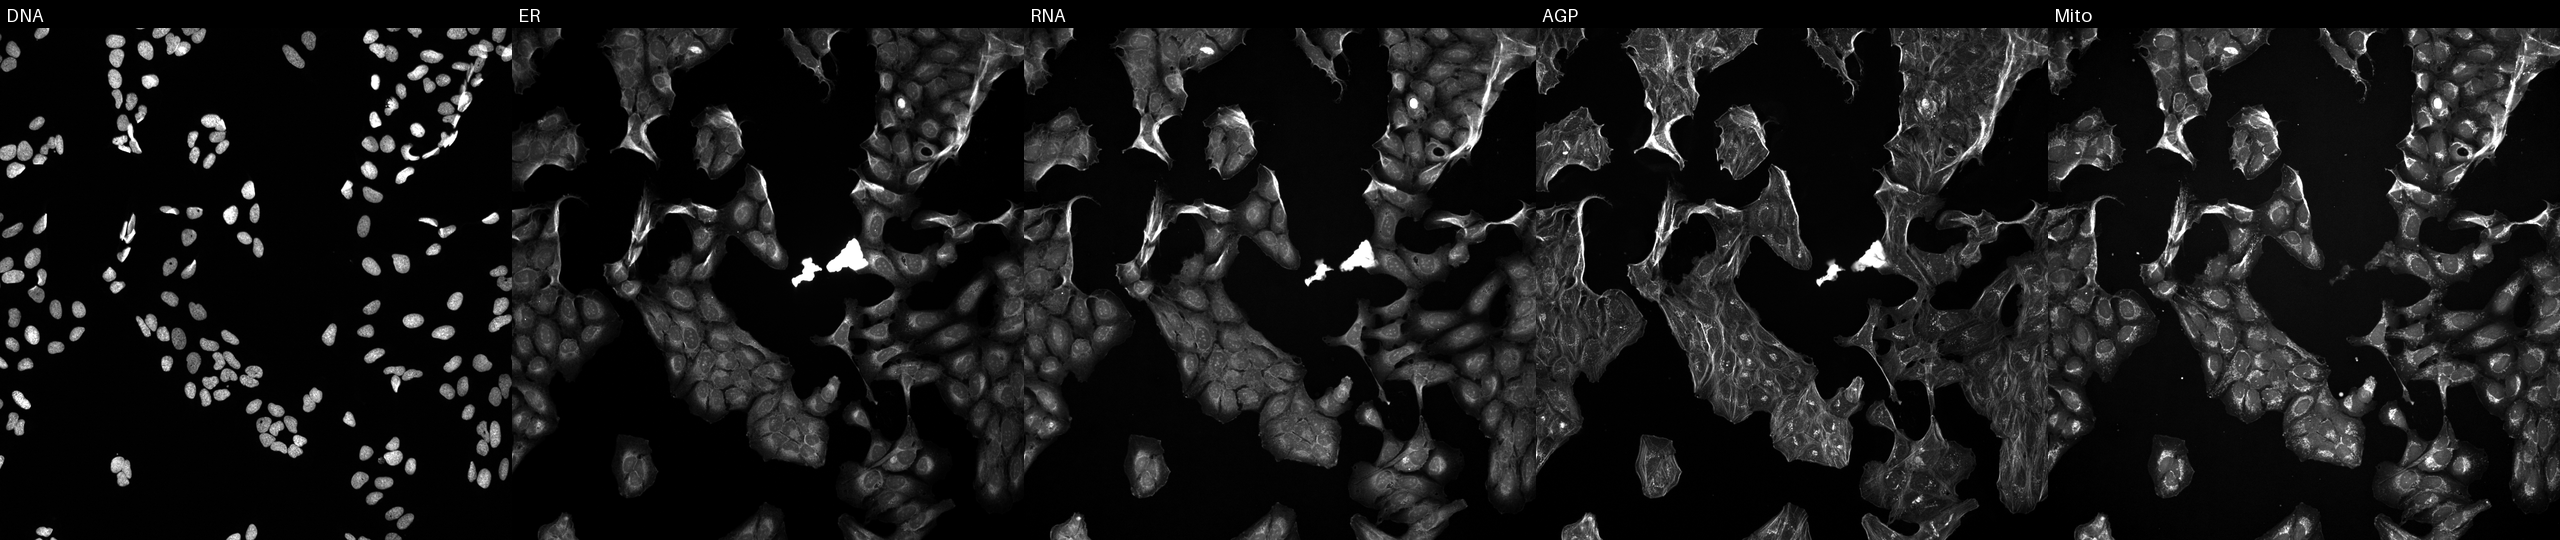
Five-channel Cell Painting image of U2OS cells perturbed with a small-molecule compound [SMILES: COc1cc2c(Oc3ccc4[nH]c(C)cc4c3F)ncnc2cc1OCCCN1CCCC1]. Panels show, left to right, Hoechst 33342, concanavalin A, SYTO 14, phalloidin and WGA, MitoTracker.